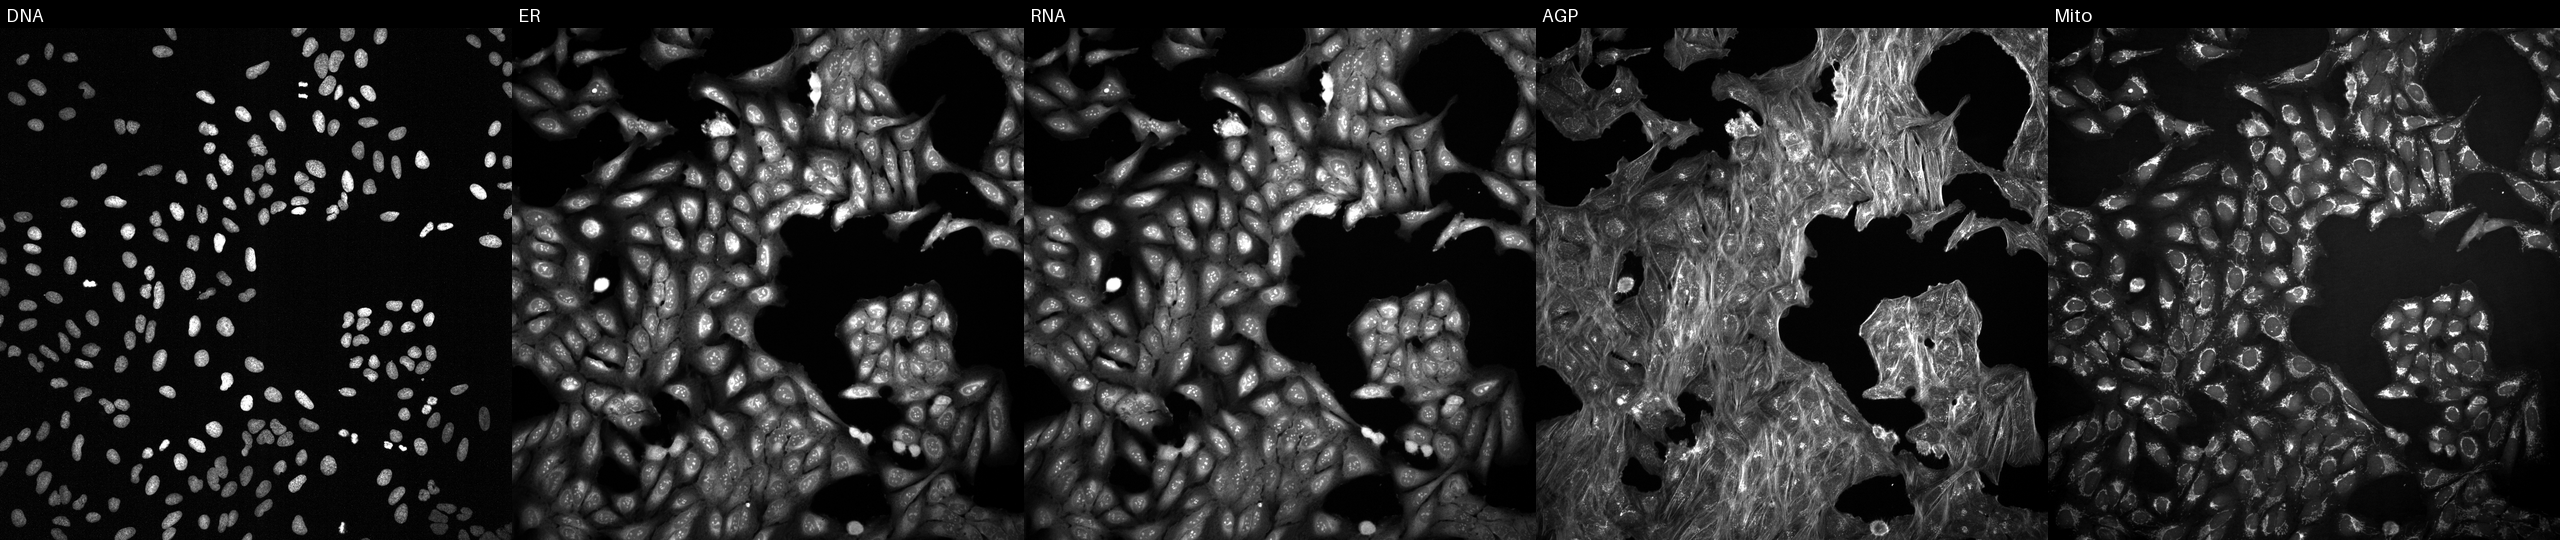
U2OS cells, Cell Painting assay, exposed to a small-molecule compound (InChIKey MFDFERRIHVXMIY-UHFFFAOYSA-N). Panels show, left to right, DNA, ER, RNA, AGP, and Mito. Each panel is percentile-stretched 16-bit fluorescence.